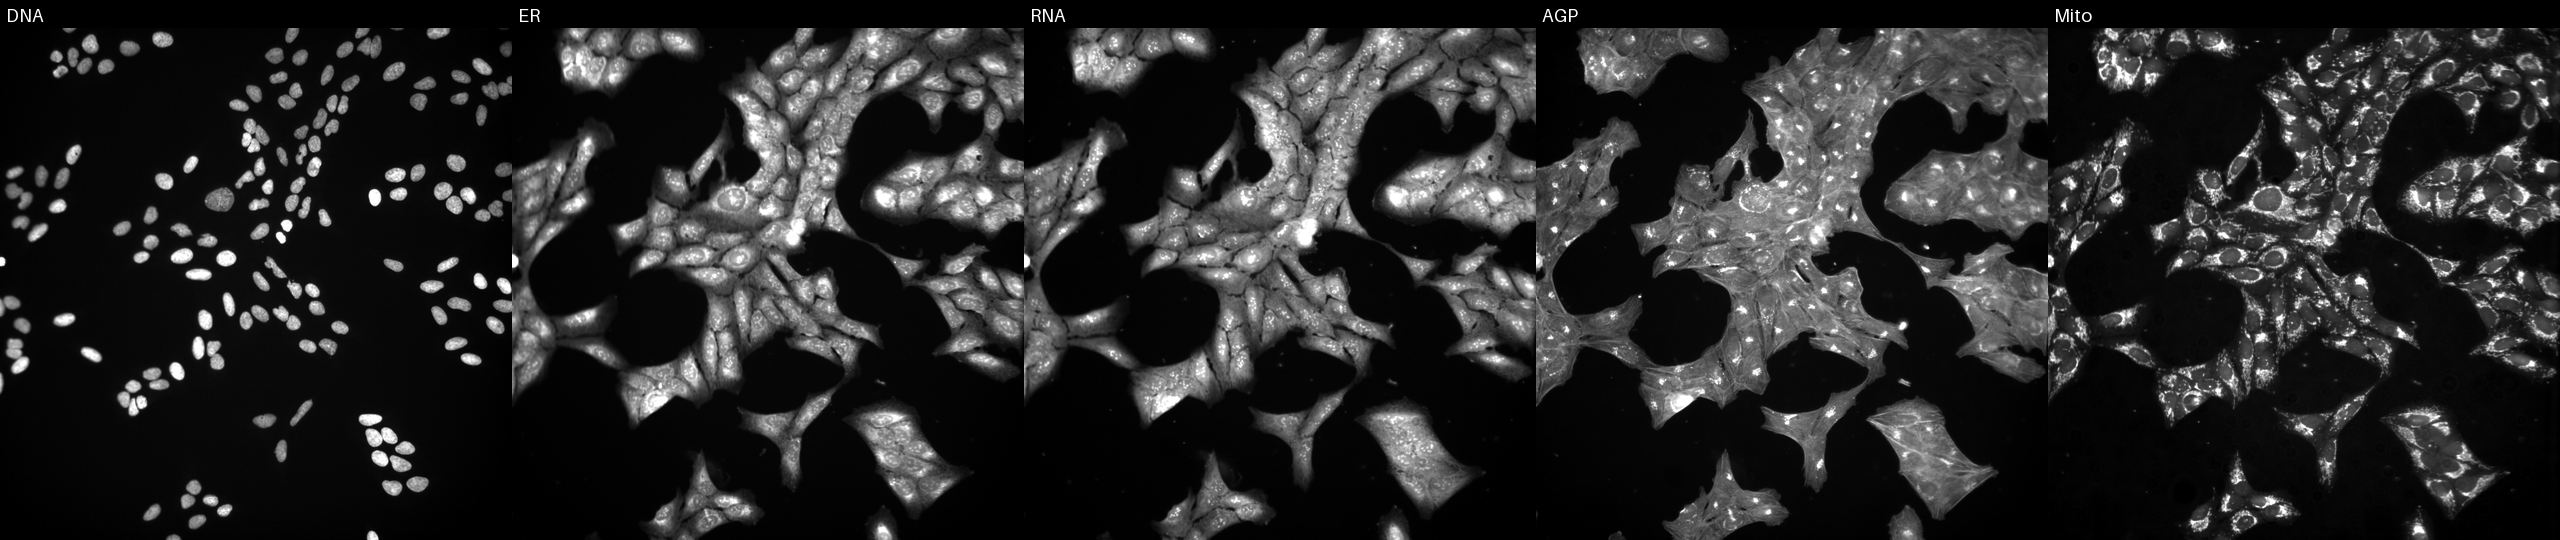
From left to right: DNA, ER, RNA, AGP, and Mito. U2OS osteosarcoma cells treated with dexamethasone (positive-control compound). Cell Painting assay, JUMP-CP dataset.